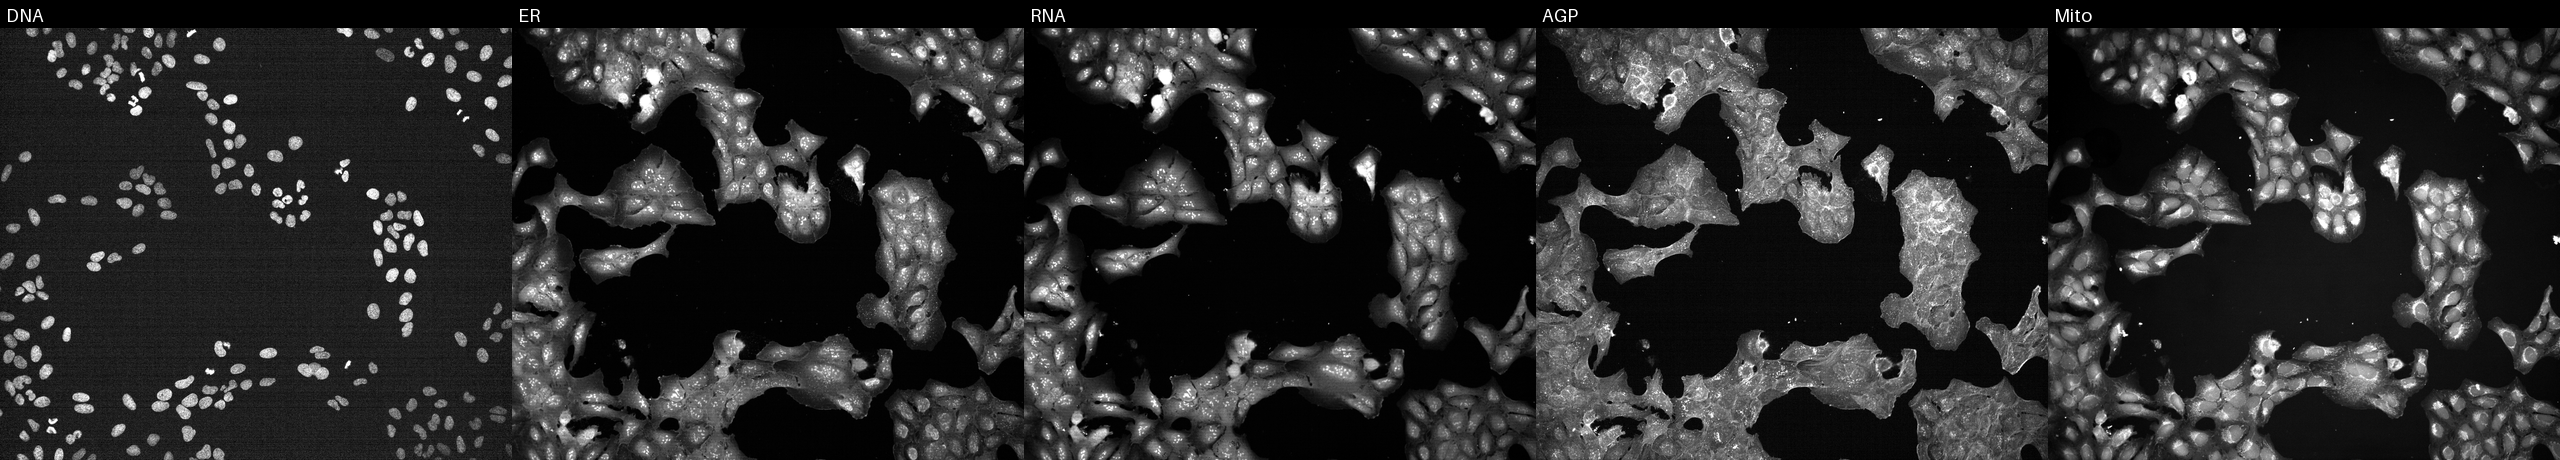
JUMP Cell Painting — TARGET2 plate. U2OS cells exposed to a small-molecule compound (InChIKey AGNWVEJTZJIJIM-UHFFFAOYSA-N) [SMILES: Cc1cc(C)c2nc(-c3ccccn3)cc(C(=O)Nc3ccc(S(=O)(=O)N=c4o[nH]c(C)c4C)cc3)c2c1] (JUMP id JCP2022_001275). From left to right: DNA, ER, RNA, AGP, and Mito. Source 7, plate CP1-SC1-25, well N14.